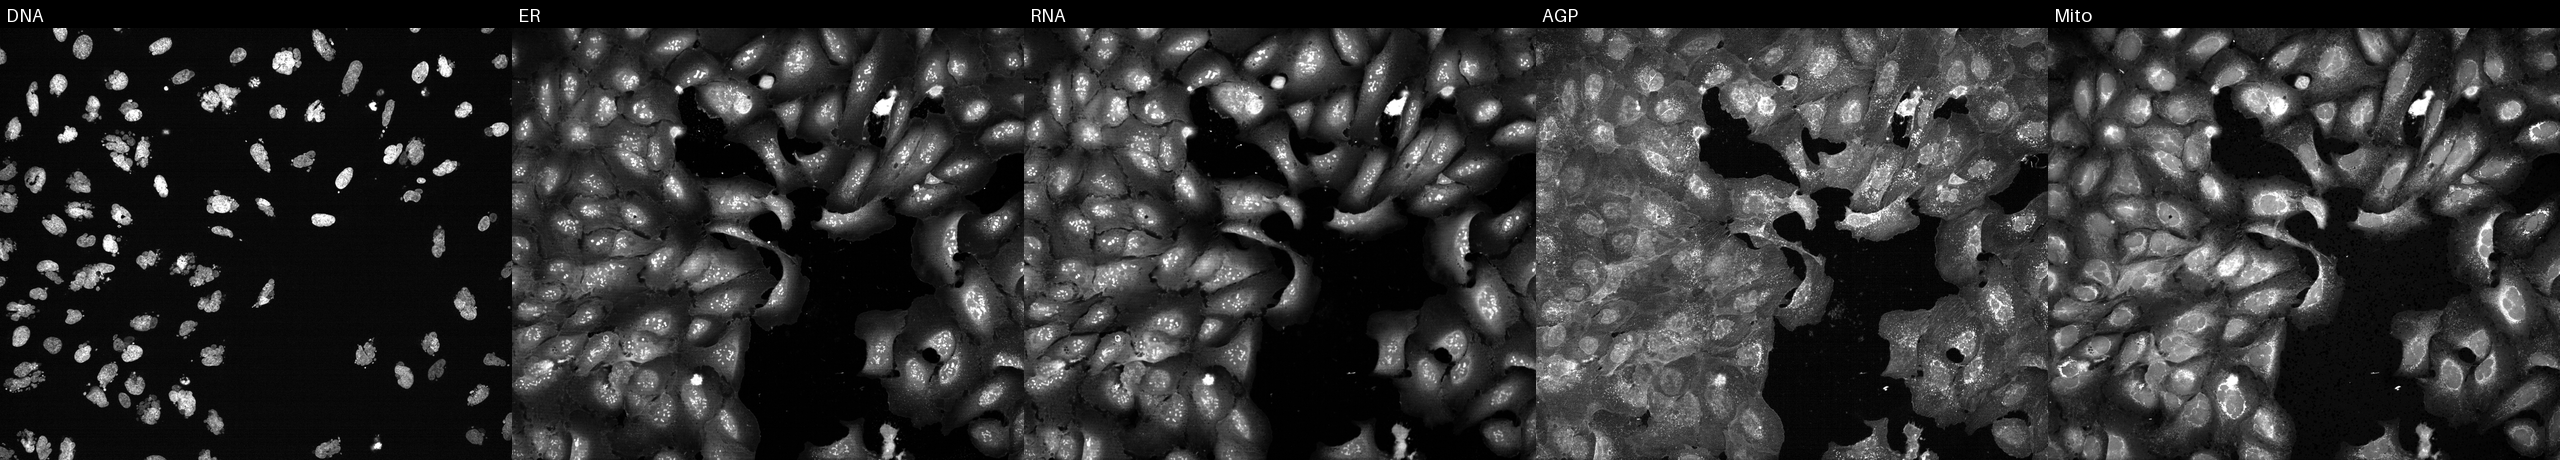
High-content fluorescence microscopy (Cell Painting). Cell line: U2OS. Perturbation: treated with AMG900 (positive-control compound) (JUMP id JCP2022_037716). From left to right: DNA, ER, RNA, AGP, and Mito. Source 13, plate CP-CC9-R1-01, well J01.